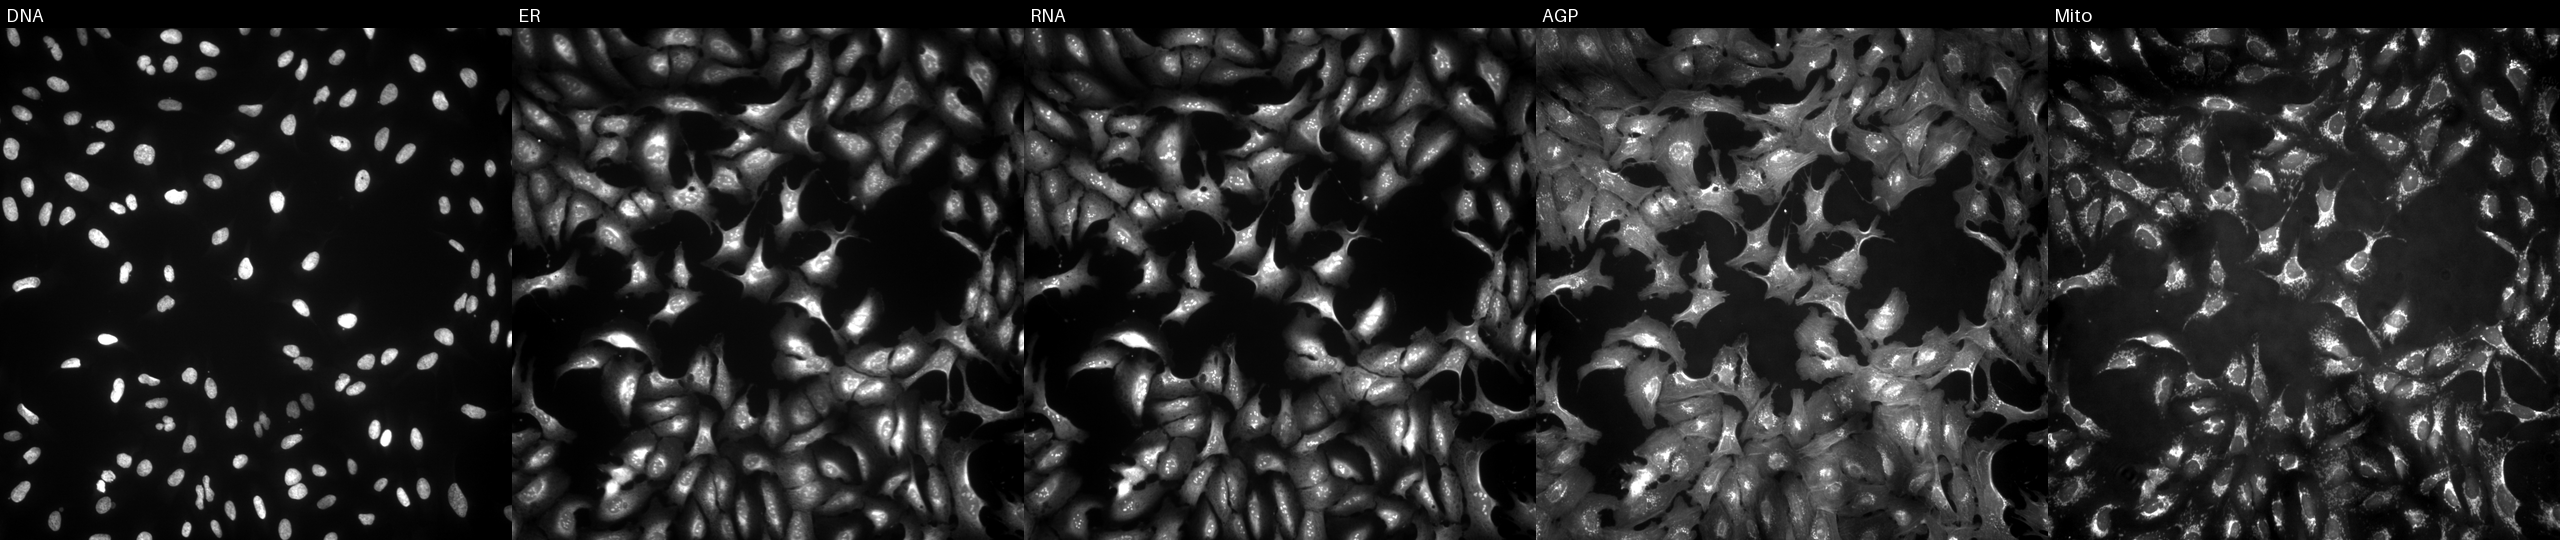
JUMP Cell Painting — ORF plate. U2OS cells transduced with an ORF construct for MICU1. Channels (left→right): DNA, ER, RNA, AGP, and Mito.